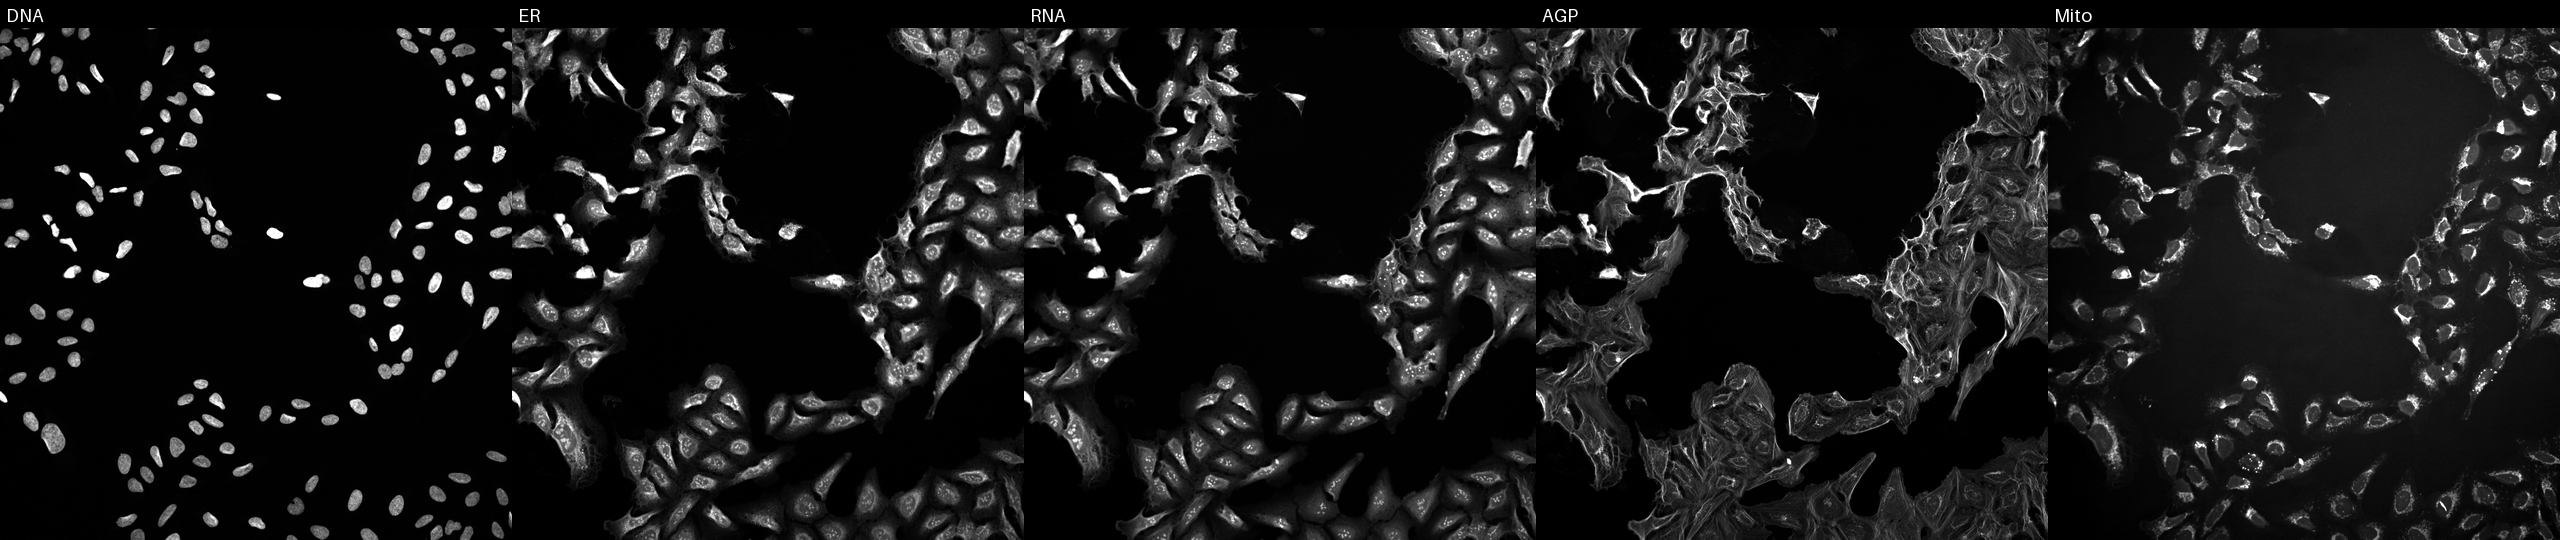
This image strip shows the five Cell Painting channels for a single field of U2OS cells perturbed with a small-molecule compound. Channels (left→right): DNA, ER, RNA, AGP, and Mito. Source 10, plate Dest210726-160150, well L12.